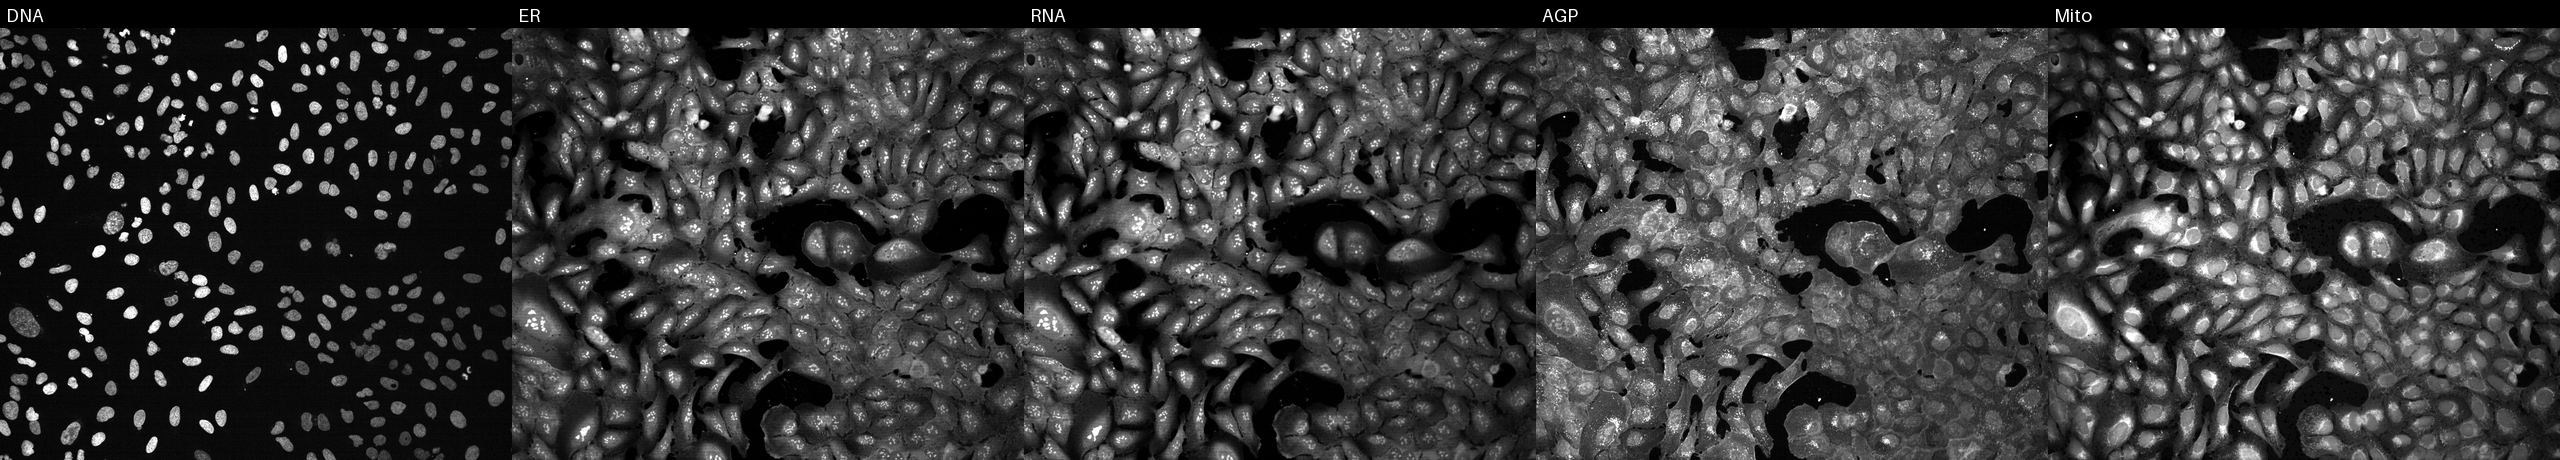
From left to right: DNA, ER, RNA, AGP, and Mito. U2OS osteosarcoma cells CRISPR-edited to disrupt POLD4 (JUMP id JCP2022_805326). Cell Painting assay, JUMP-CP dataset.